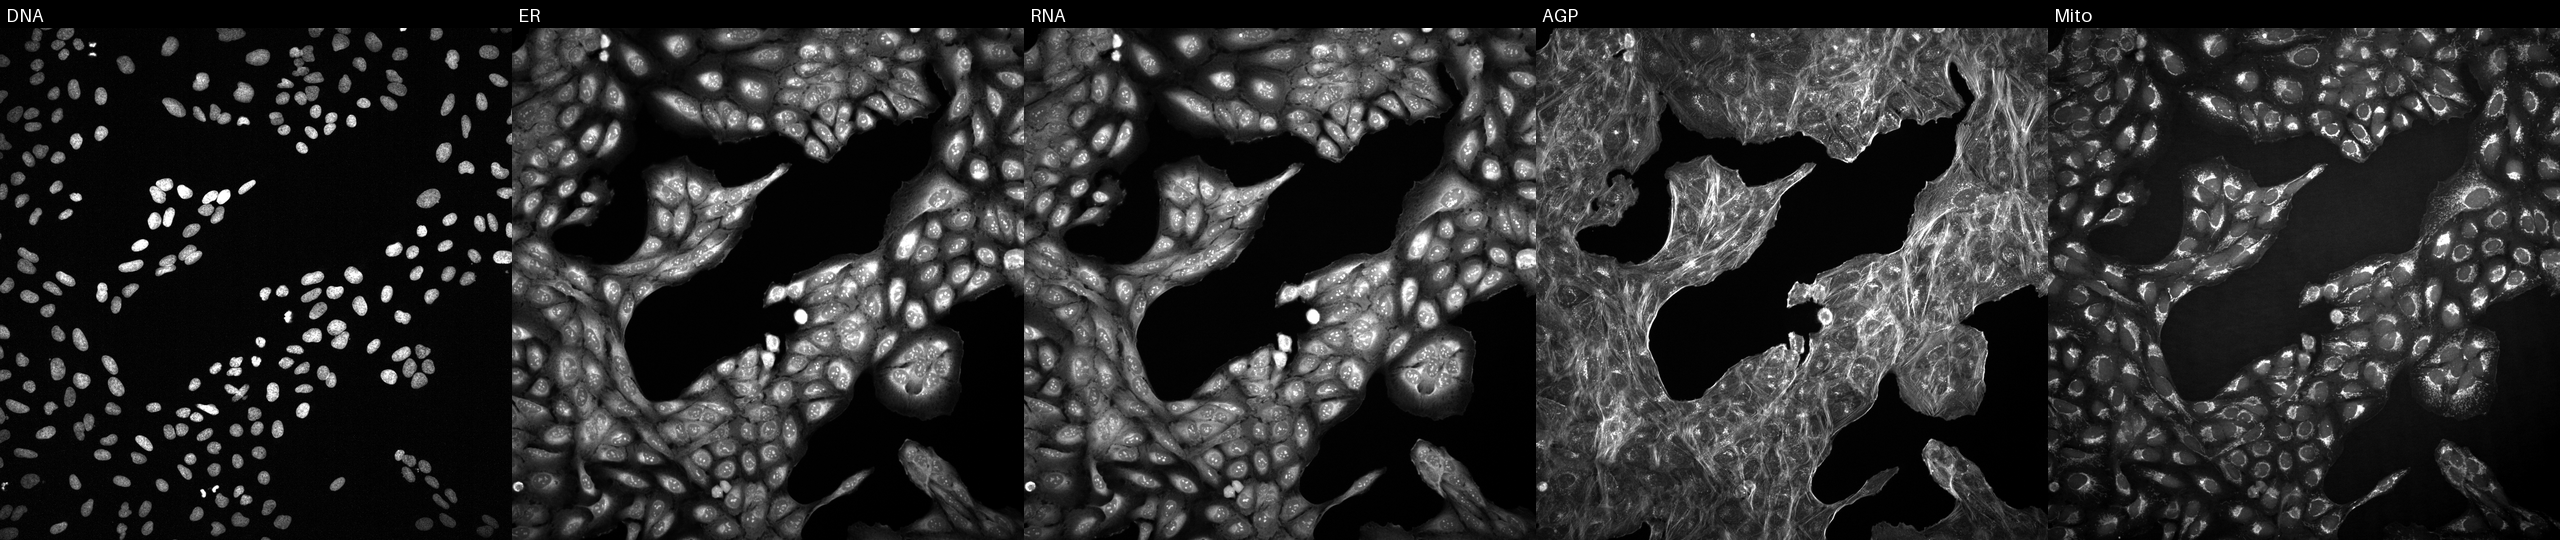
From left to right: Hoechst 33342, concanavalin A, SYTO 14, phalloidin and WGA, MitoTracker. U2OS osteosarcoma cells perturbed with a small-molecule compound (InChIKey DKNKKFIRDQEIHL-UHFFFAOYSA-N) (JUMP id JCP2022_016533). Cell Painting assay, JUMP-CP dataset. Source 2, plate 1053601756, well I16.